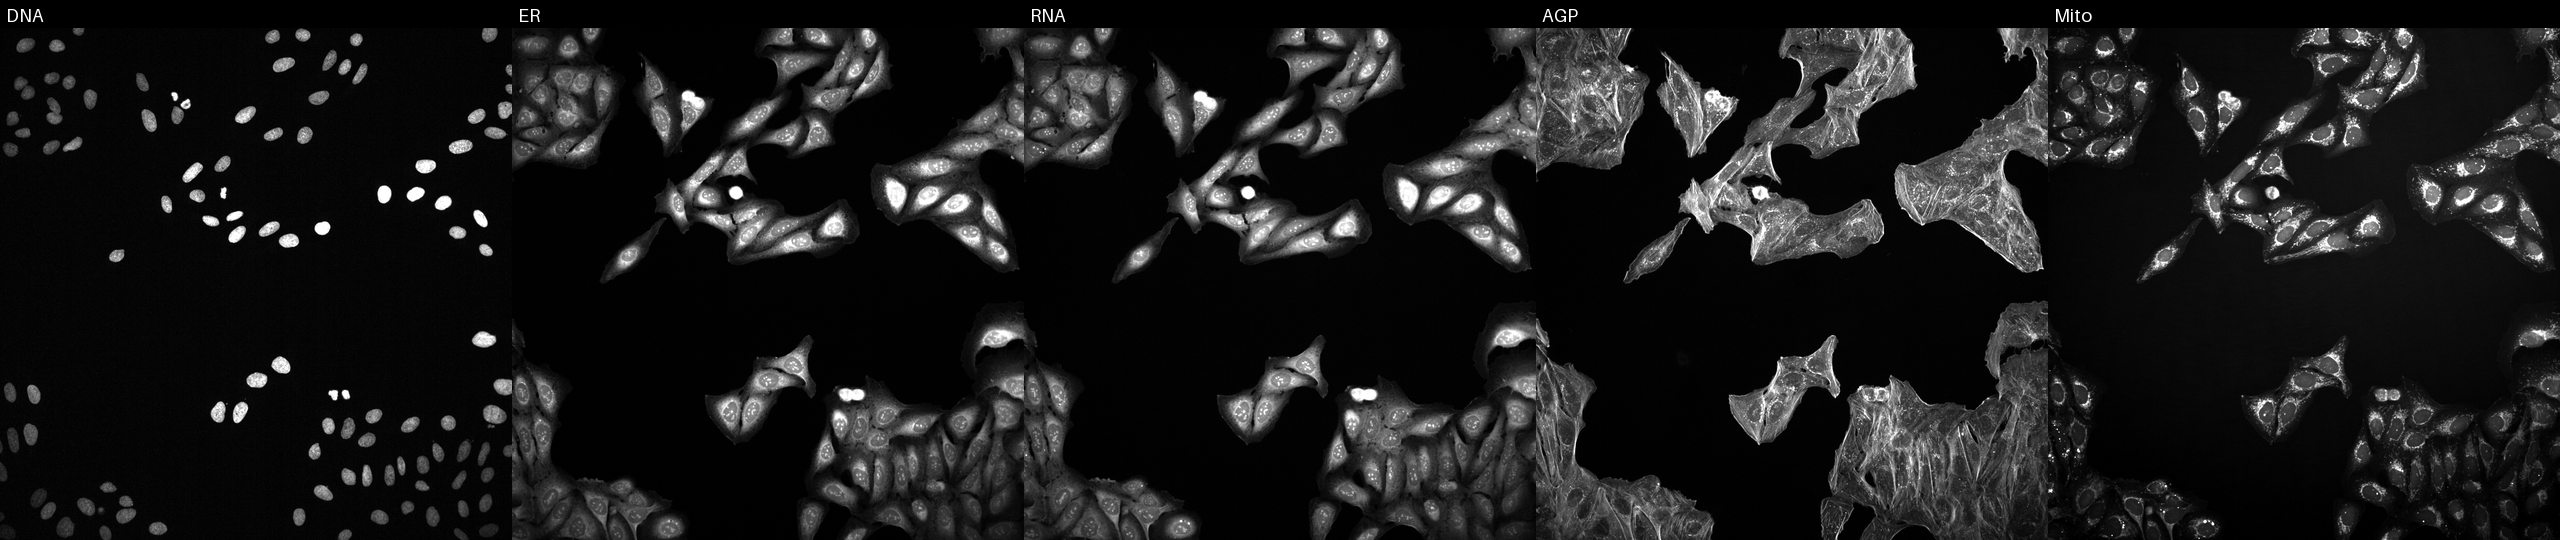
Five-channel Cell Painting image of U2OS cells perturbed with a small-molecule compound [SMILES: Cn1ncc(Cl)c1-c1cc(C(=O)NC(CN)Cc2cccc(F)c2)sc1Cl] (JUMP id JCP2022_001036). The five panels, left to right, show DNA (nuclei); ER (endoplasmic reticulum); RNA (nucleoli and cytoplasmic RNA); AGP (actin cytoskeleton, Golgi, and plasma membrane); Mito (mitochondria).